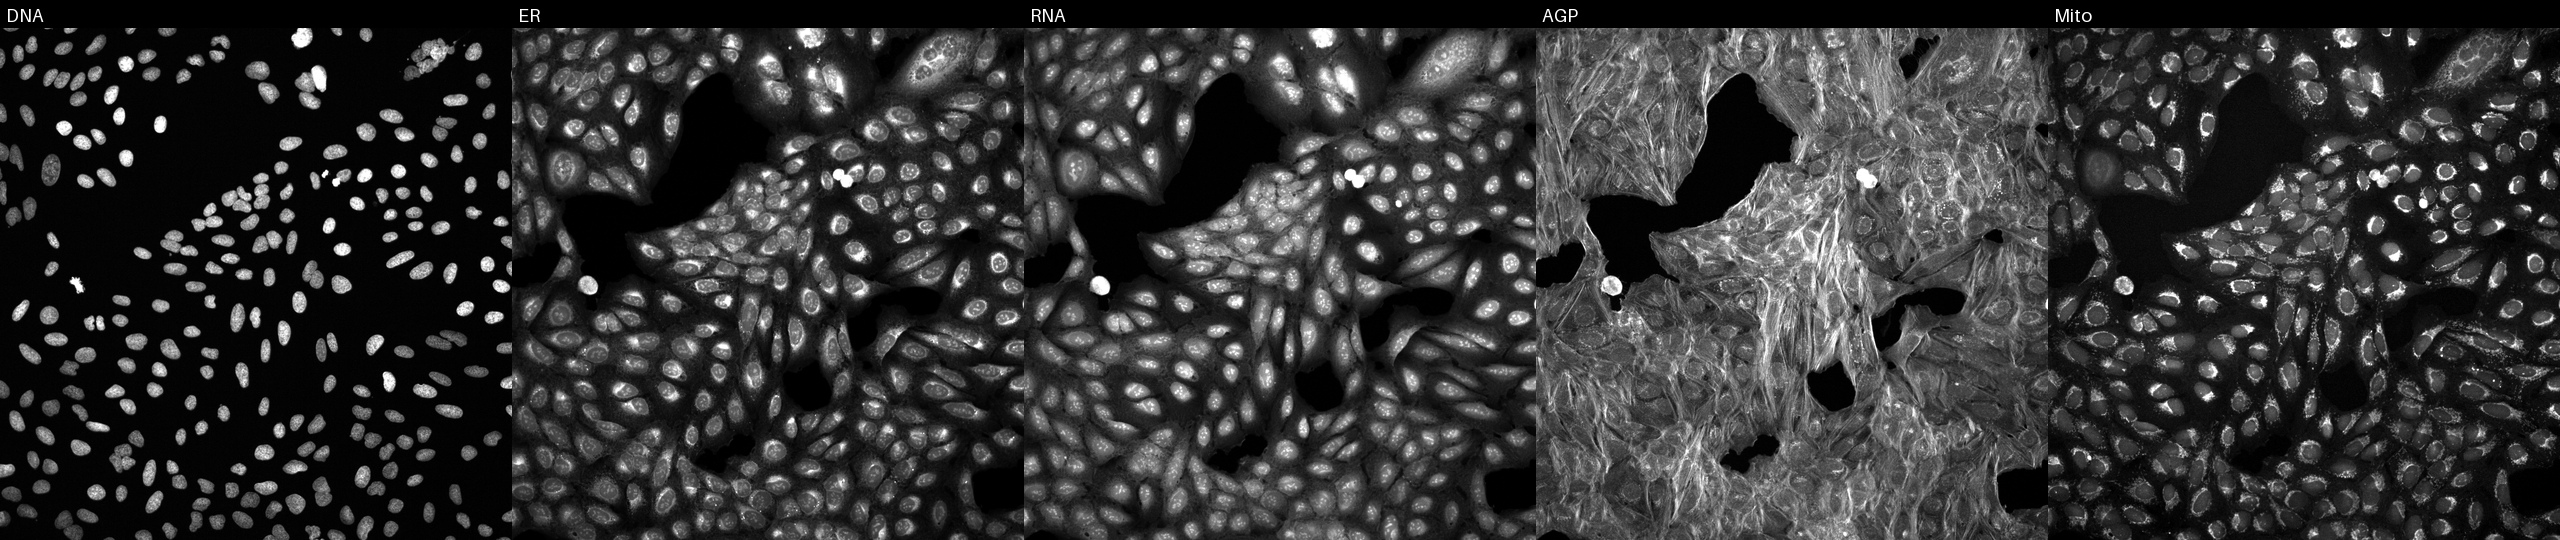
U2OS cells, Cell Painting assay, perturbed with a small-molecule compound [SMILES: COc1ccc(Cl)cc1NC(=O)NCc1ccc2c(c1)CCN2C(C)=O] (JUMP id JCP2022_064303). Panels show, left to right, DNA, ER, RNA, AGP, and Mito. Each panel is percentile-stretched 16-bit fluorescence. Source 6, plate 110000293083, well C10.